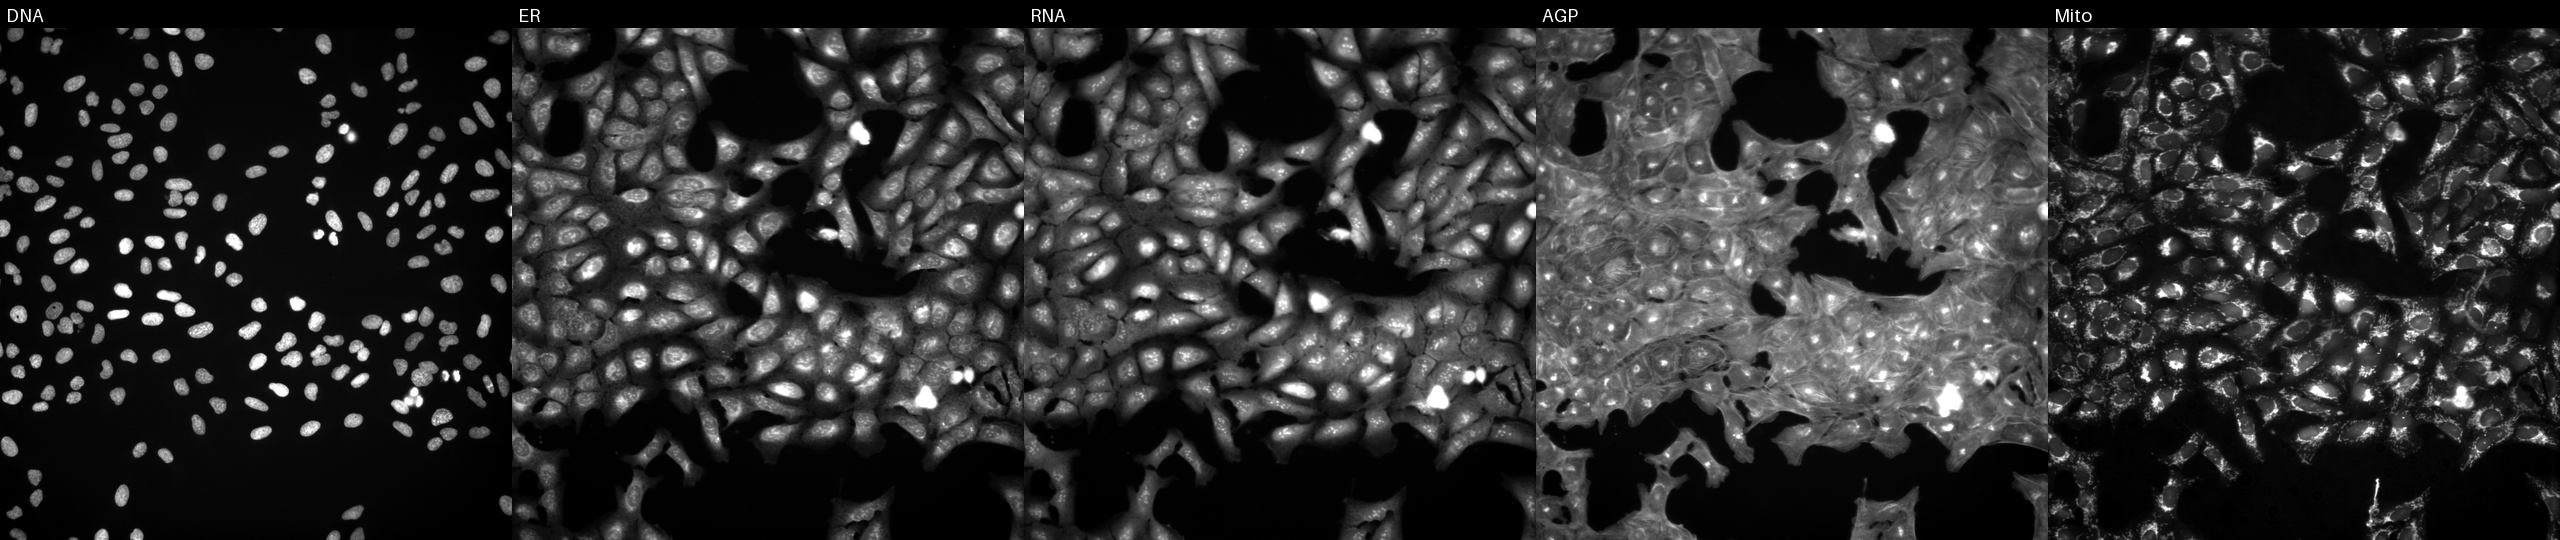
This image strip shows the five Cell Painting channels for a single field of U2OS cells exposed to a small-molecule compound (InChIKey HCRKCZRJWPKOAR-UHFFFAOYSA-N) [SMILES: CCNC1CN(CCCOC)S(=O)(=O)c2sc(S(N)(=O)=O)cc21]. The five panels, left to right, show DNA (nuclei); ER (endoplasmic reticulum); RNA (nucleoli and cytoplasmic RNA); AGP (actin cytoskeleton, Golgi, and plasma membrane); Mito (mitochondria). Source 3, plate JCPQC051, well B19.